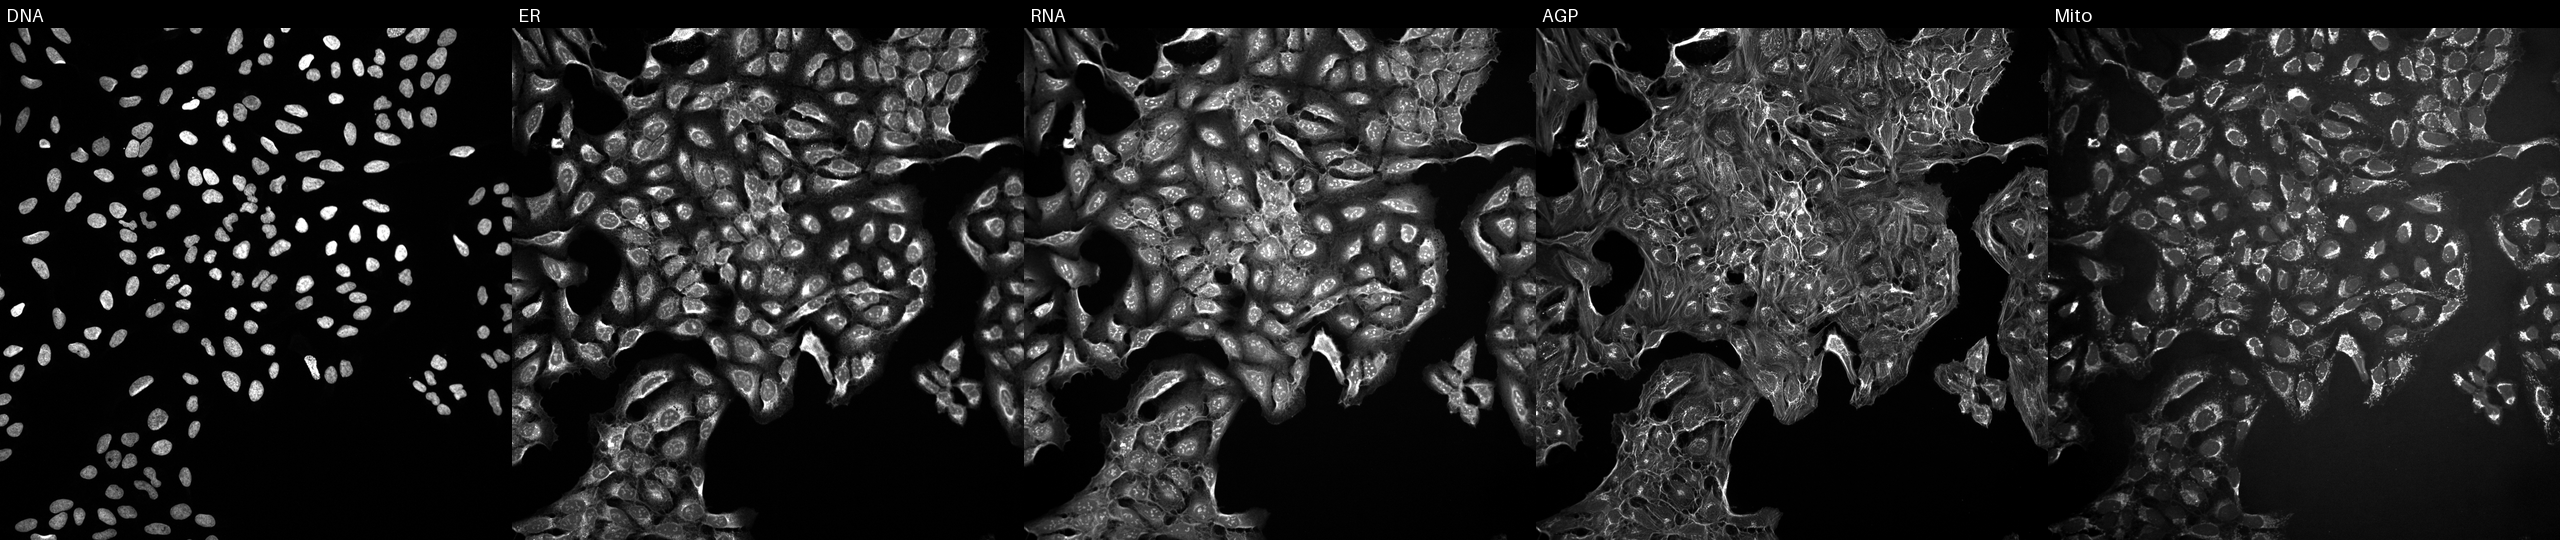
U2OS cells, Cell Painting assay, in an empty control well (no perturbation) (JUMP id JCP2022_999999). The five panels, left to right, show Hoechst 33342, concanavalin A, SYTO 14, phalloidin and WGA, MitoTracker. Each panel is percentile-stretched 16-bit fluorescence. Source 10, plate Dest210531-152324, well M13.